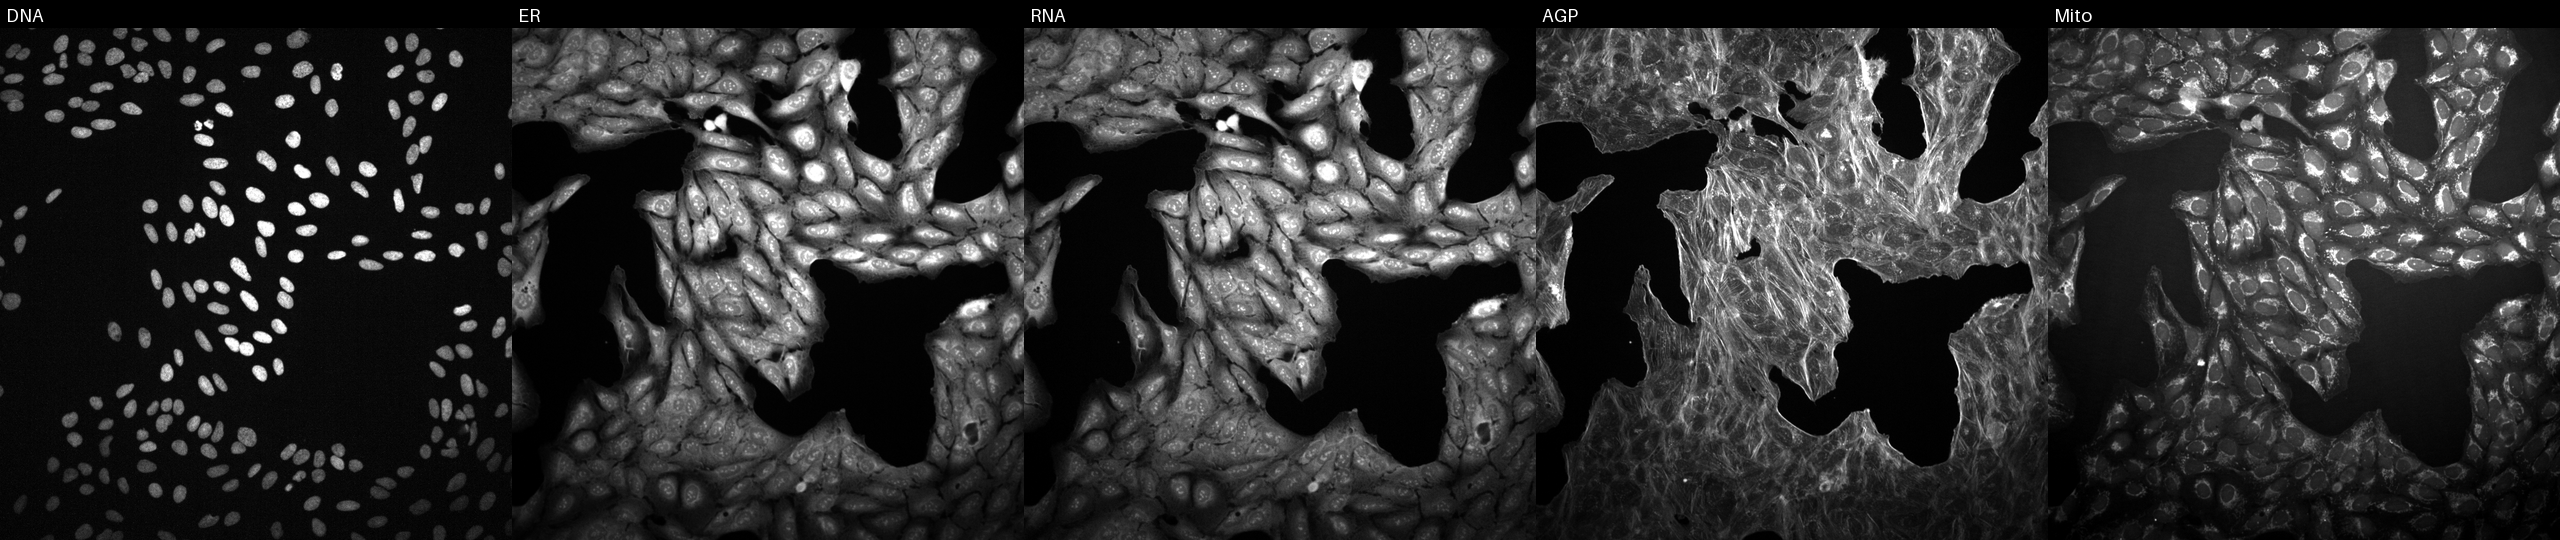
JUMP Cell Painting — TARGET2 plate. U2OS cells exposed to a small-molecule compound (JUMP id JCP2022_073458). Panels show, left to right, DNA, ER, RNA, AGP, and Mito.